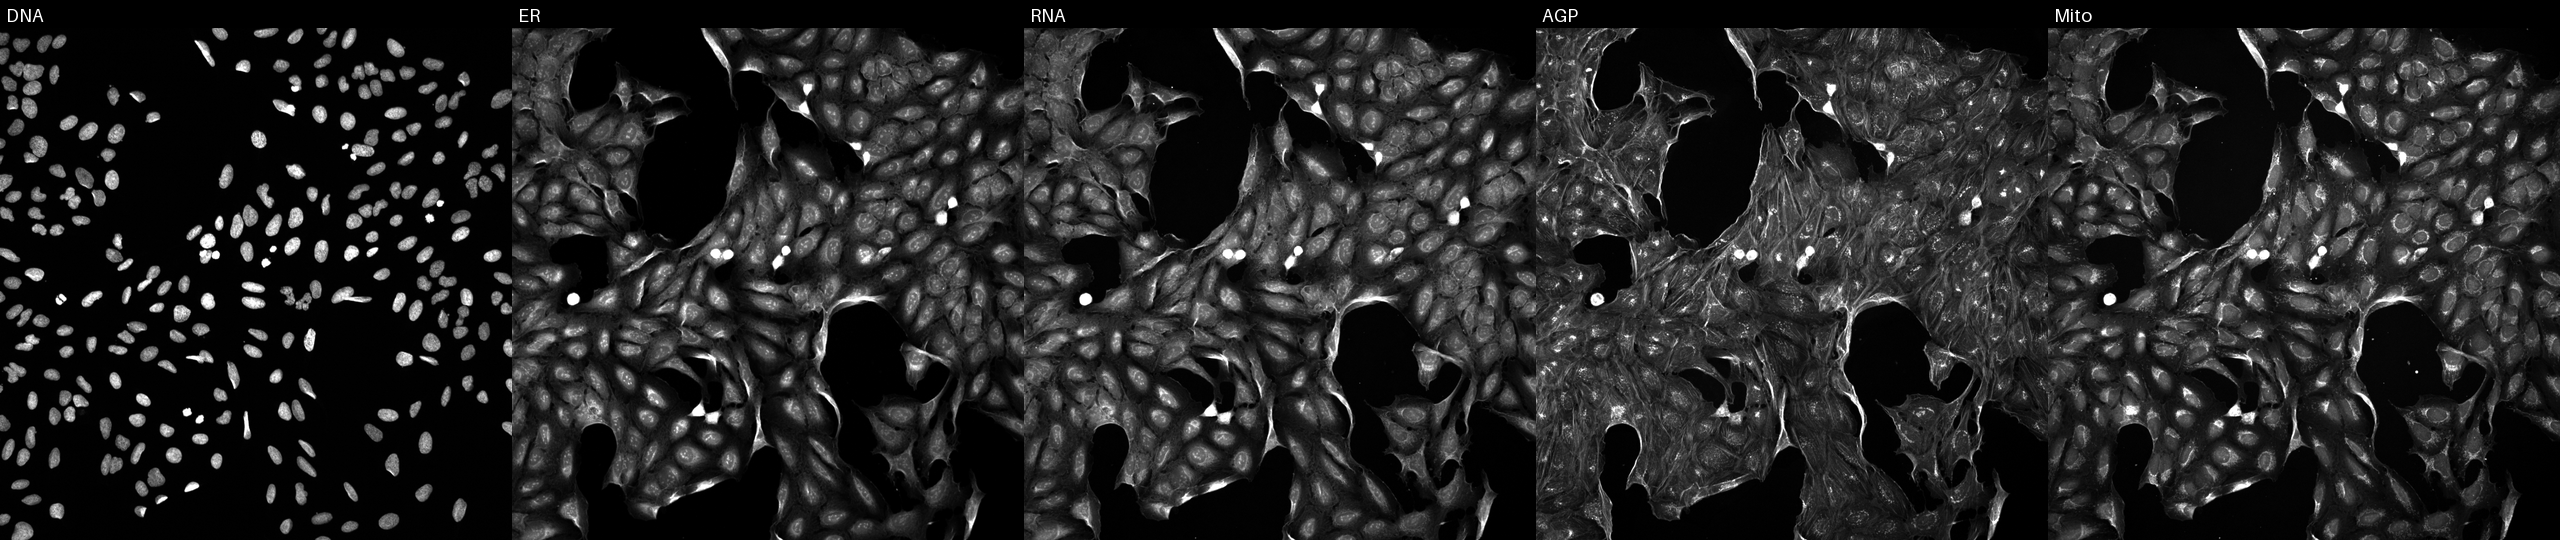
Five-channel Cell Painting image of U2OS cells exposed to a small-molecule compound (InChIKey AWJLNZYJTRLROG-UHFFFAOYSA-N). Channels (left→right): DNA, ER, RNA, AGP, and Mito.